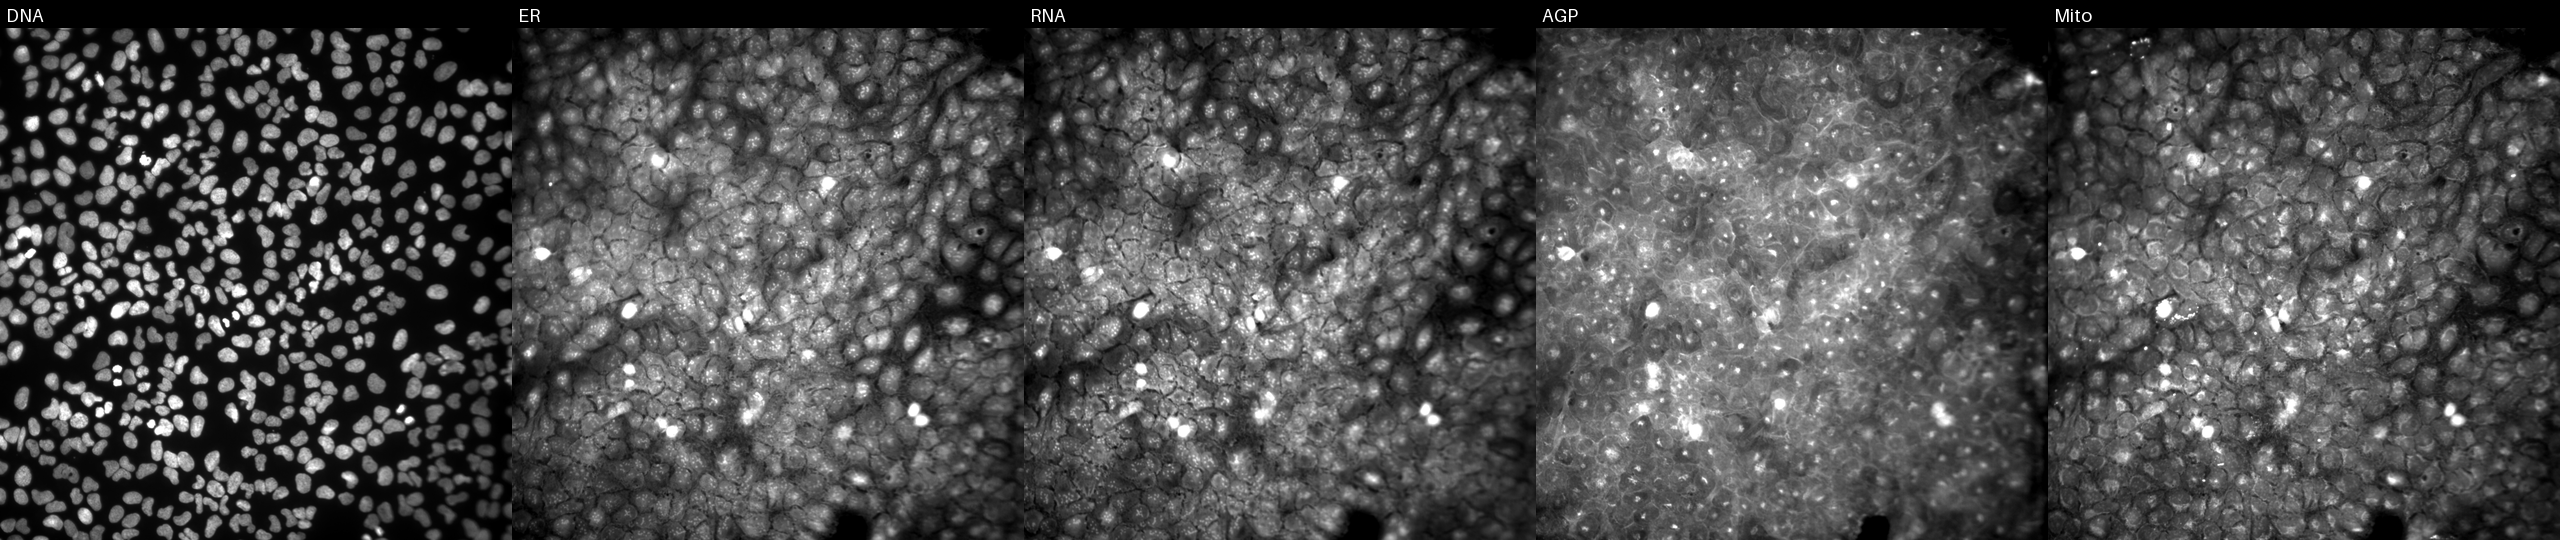
High-content fluorescence microscopy (Cell Painting). Cell line: U2OS. Perturbation: exposed to a small-molecule compound (InChIKey RBPCOBANNCRIGB-UHFFFAOYSA-N). Channels (left→right): DNA (nuclei); ER (endoplasmic reticulum); RNA (nucleoli and cytoplasmic RNA); AGP (actin cytoskeleton, Golgi, and plasma membrane); Mito (mitochondria).